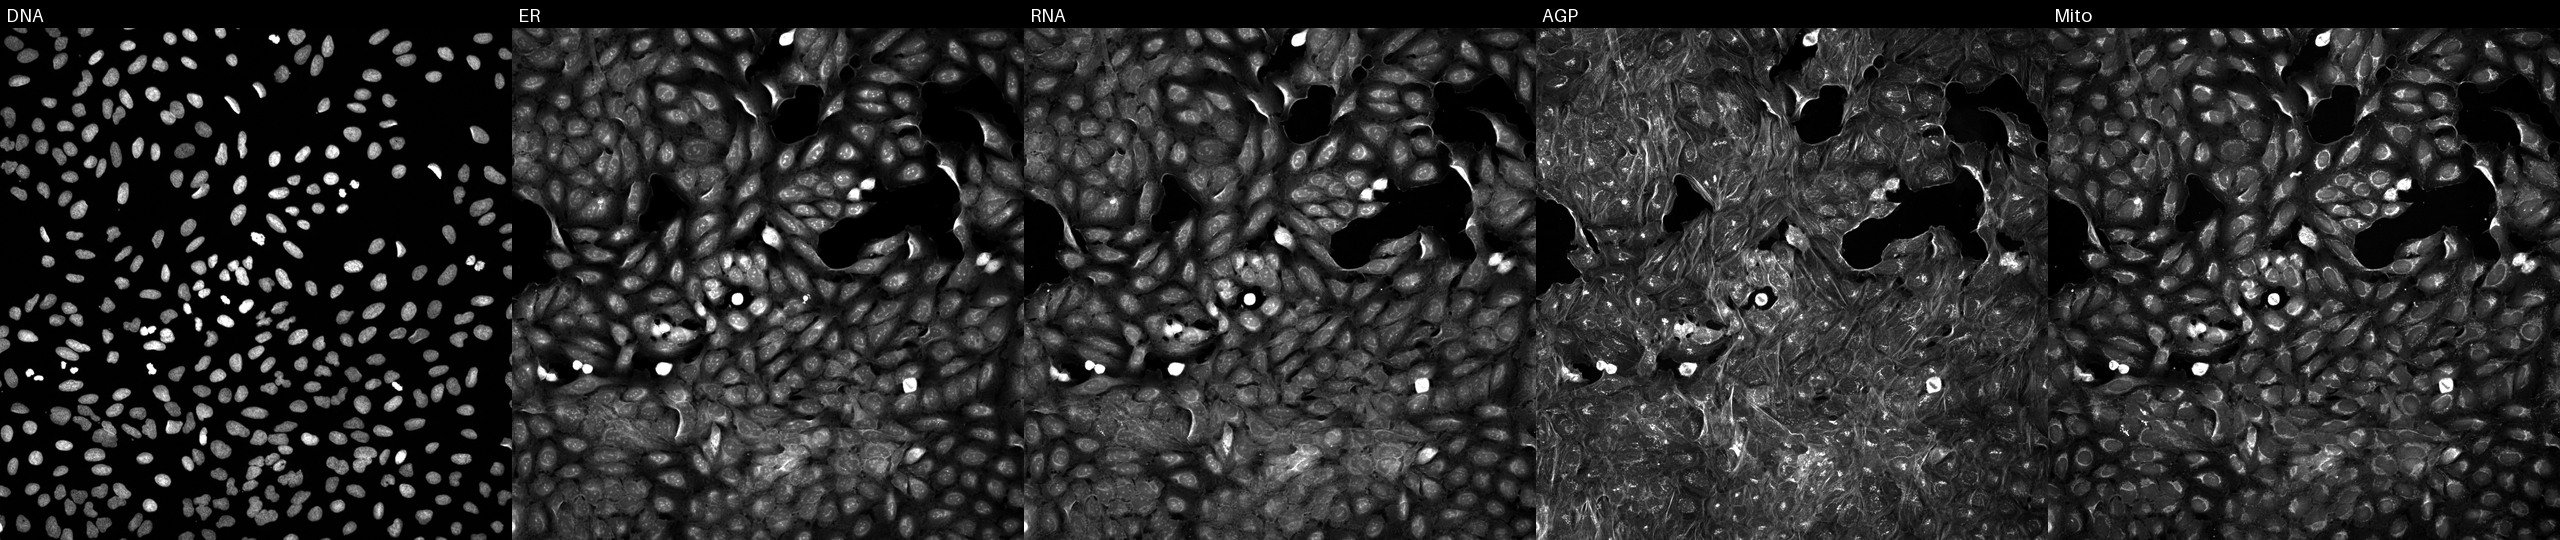
Five-channel Cell Painting image of U2OS cells perturbed with a small-molecule compound (InChIKey GSGYMAYSSJYQEC-UHFFFAOYSA-N). Panels show, left to right, DNA (nuclei); ER (endoplasmic reticulum); RNA (nucleoli and cytoplasmic RNA); AGP (actin cytoskeleton, Golgi, and plasma membrane); Mito (mitochondria). Source 5, plate APTJUM105, well B14.